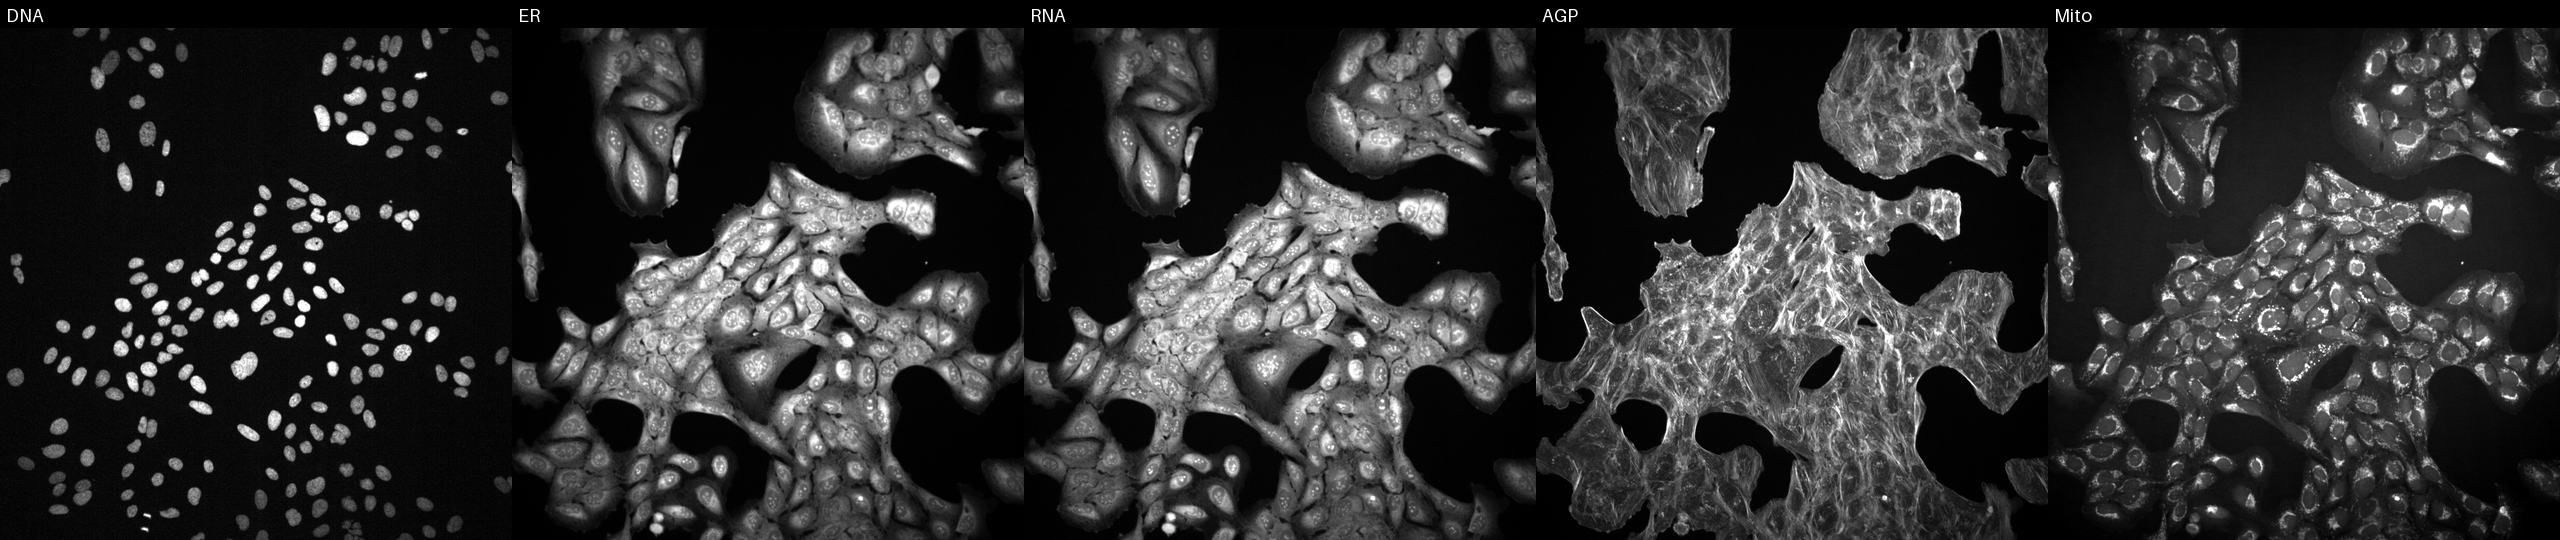
High-content fluorescence microscopy (Cell Painting). Cell line: U2OS. Perturbation: treated with a small-molecule compound (InChIKey IIQUYGWWHIHOCF-UHFFFAOYSA-N) (JUMP id JCP2022_035296). The five panels, left to right, show DNA (nuclei); ER (endoplasmic reticulum); RNA (nucleoli and cytoplasmic RNA); AGP (actin cytoskeleton, Golgi, and plasma membrane); Mito (mitochondria). Source 2, plate 1053597936, well J01.